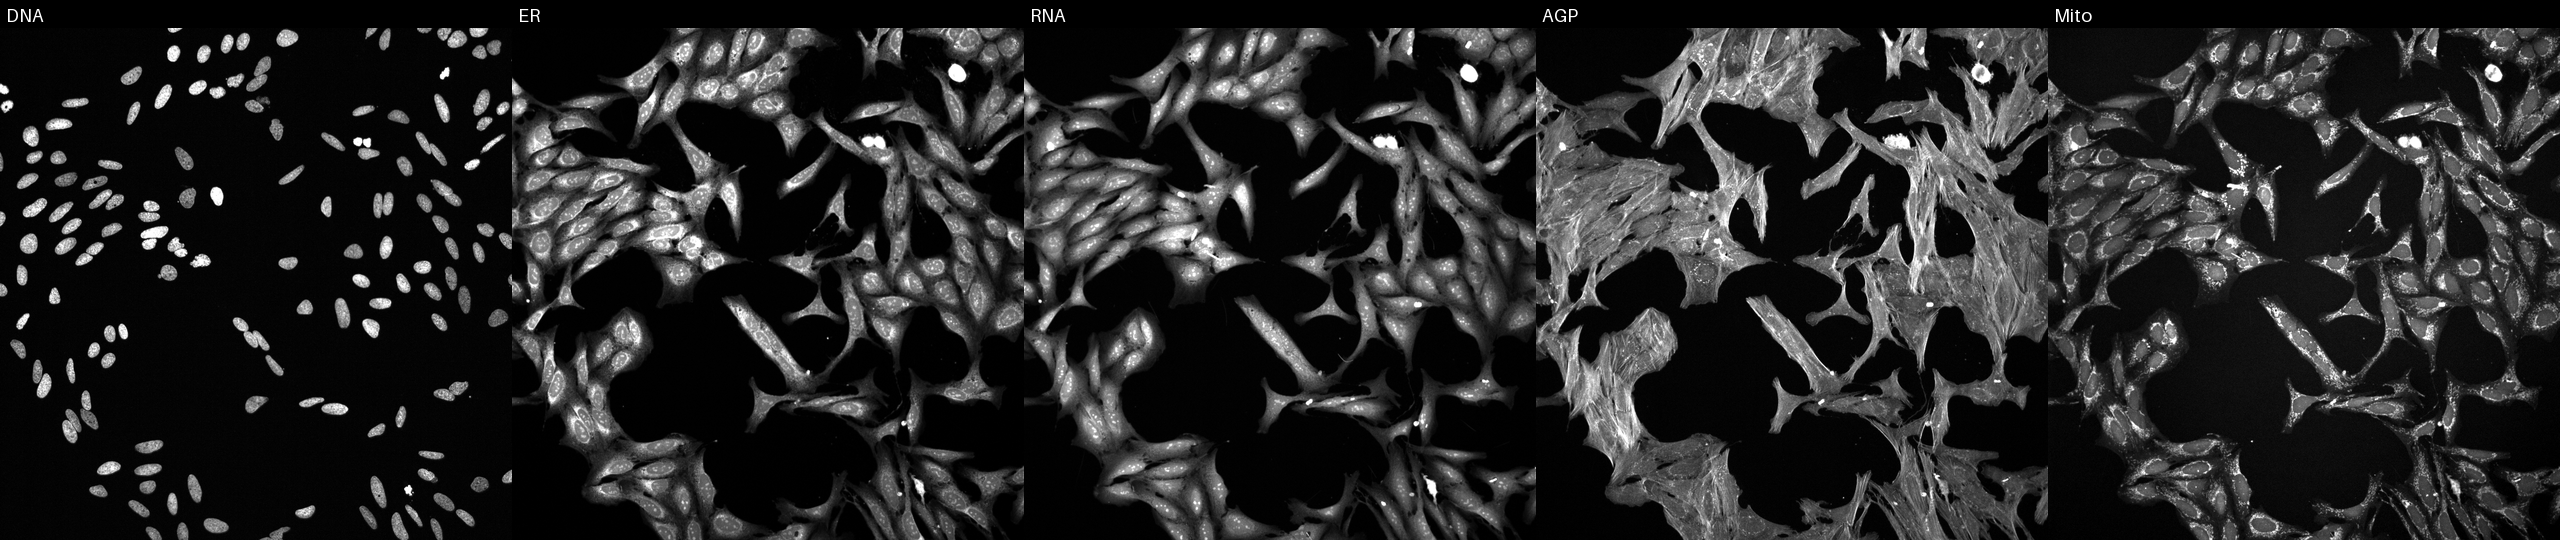
JUMP Cell Painting — TARGET2 plate. U2OS cells treated with a small-molecule compound (InChIKey KAJXOWFGKYKMMZ-UHFFFAOYSA-N) [SMILES: O=C1NC(=O)c2c1c1c3ccccc3[nH]c1c1[nH]c3ccccc3c21] (JUMP id JCP2022_043287). The five panels, left to right, show Hoechst 33342, concanavalin A, SYTO 14, phalloidin and WGA, MitoTracker. Source 6, plate 110000293093, well M23.